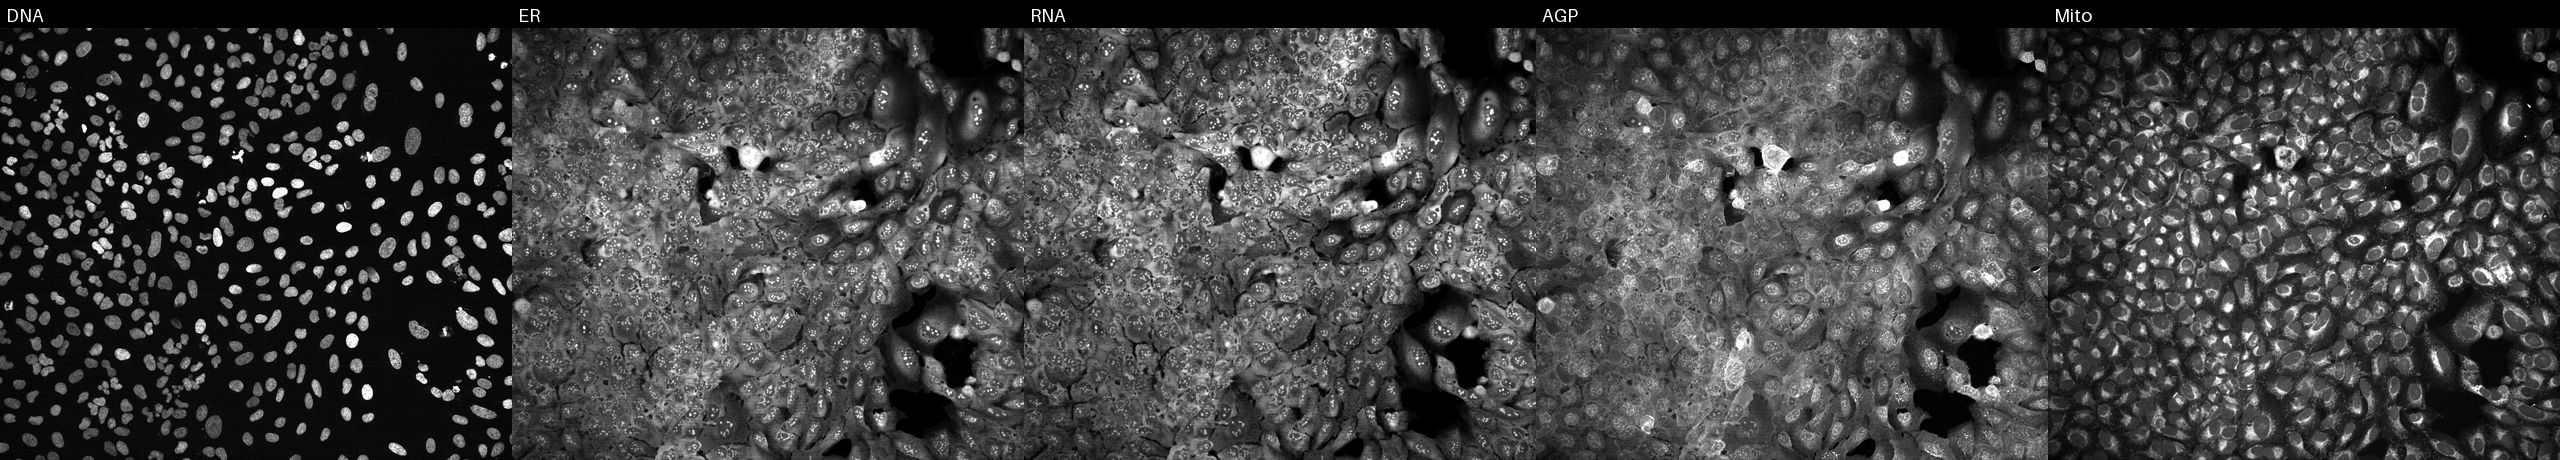
This image strip shows the five Cell Painting channels for a single field of U2OS cells CRISPR-edited to disrupt HDHD3. The five panels, left to right, show Hoechst 33342, concanavalin A, SYTO 14, phalloidin and WGA, MitoTracker. Source 13, plate CP-CC9-R4-04, well P06.